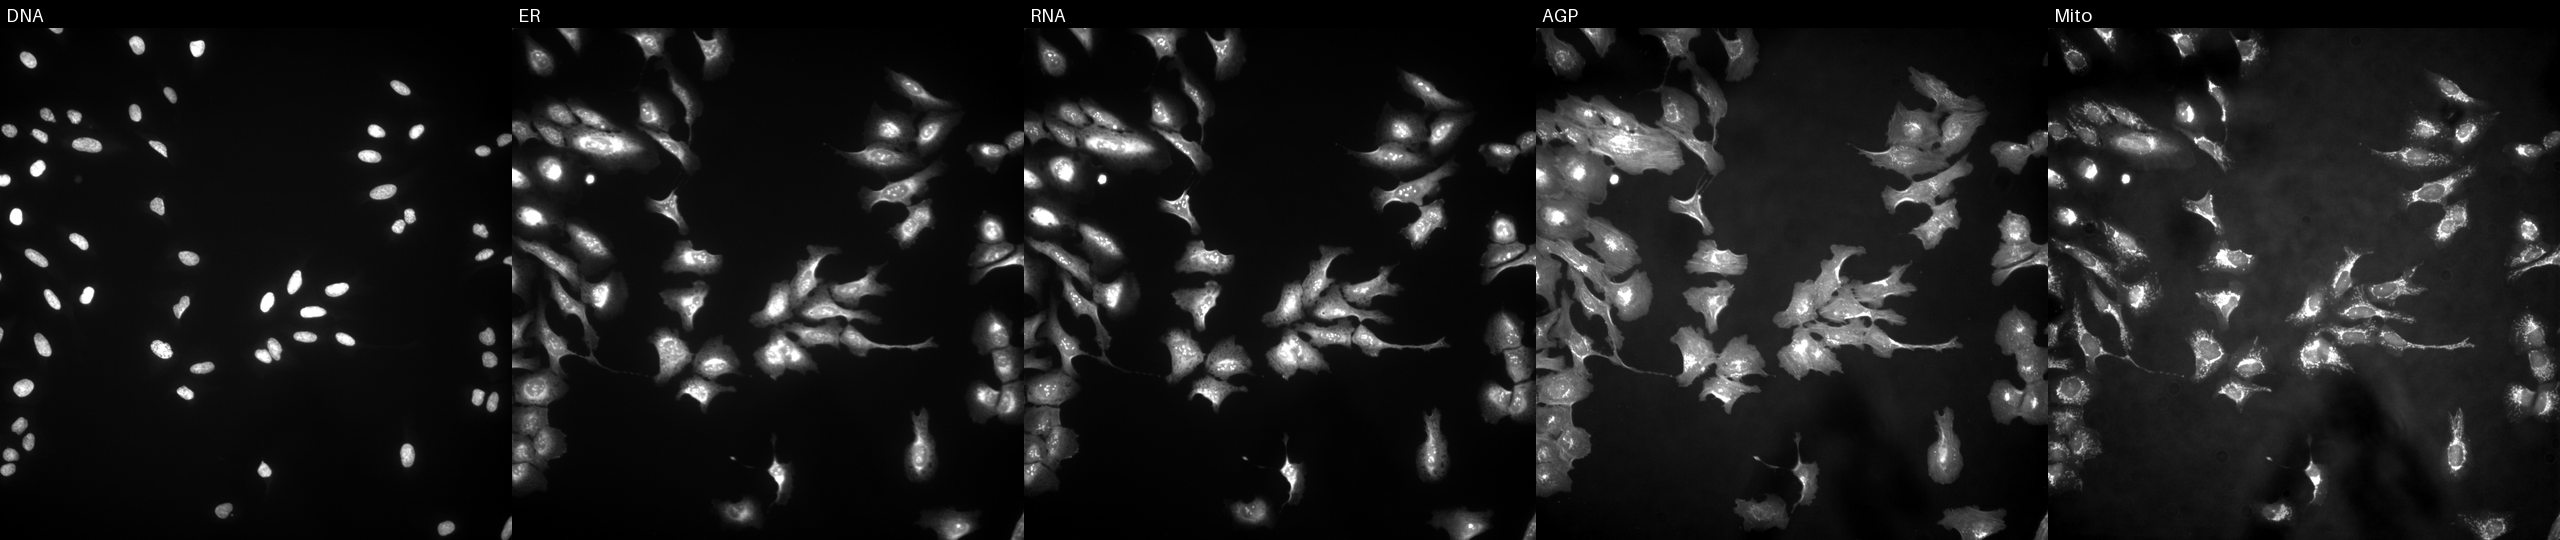
Panels show, left to right, DNA (nuclei); ER (endoplasmic reticulum); RNA (nucleoli and cytoplasmic RNA); AGP (actin cytoskeleton, Golgi, and plasma membrane); Mito (mitochondria). U2OS osteosarcoma cells with AZIN2 overexpressed (ORF). Cell Painting assay, JUMP-CP dataset. Source 4, plate BR00123506, well O09.